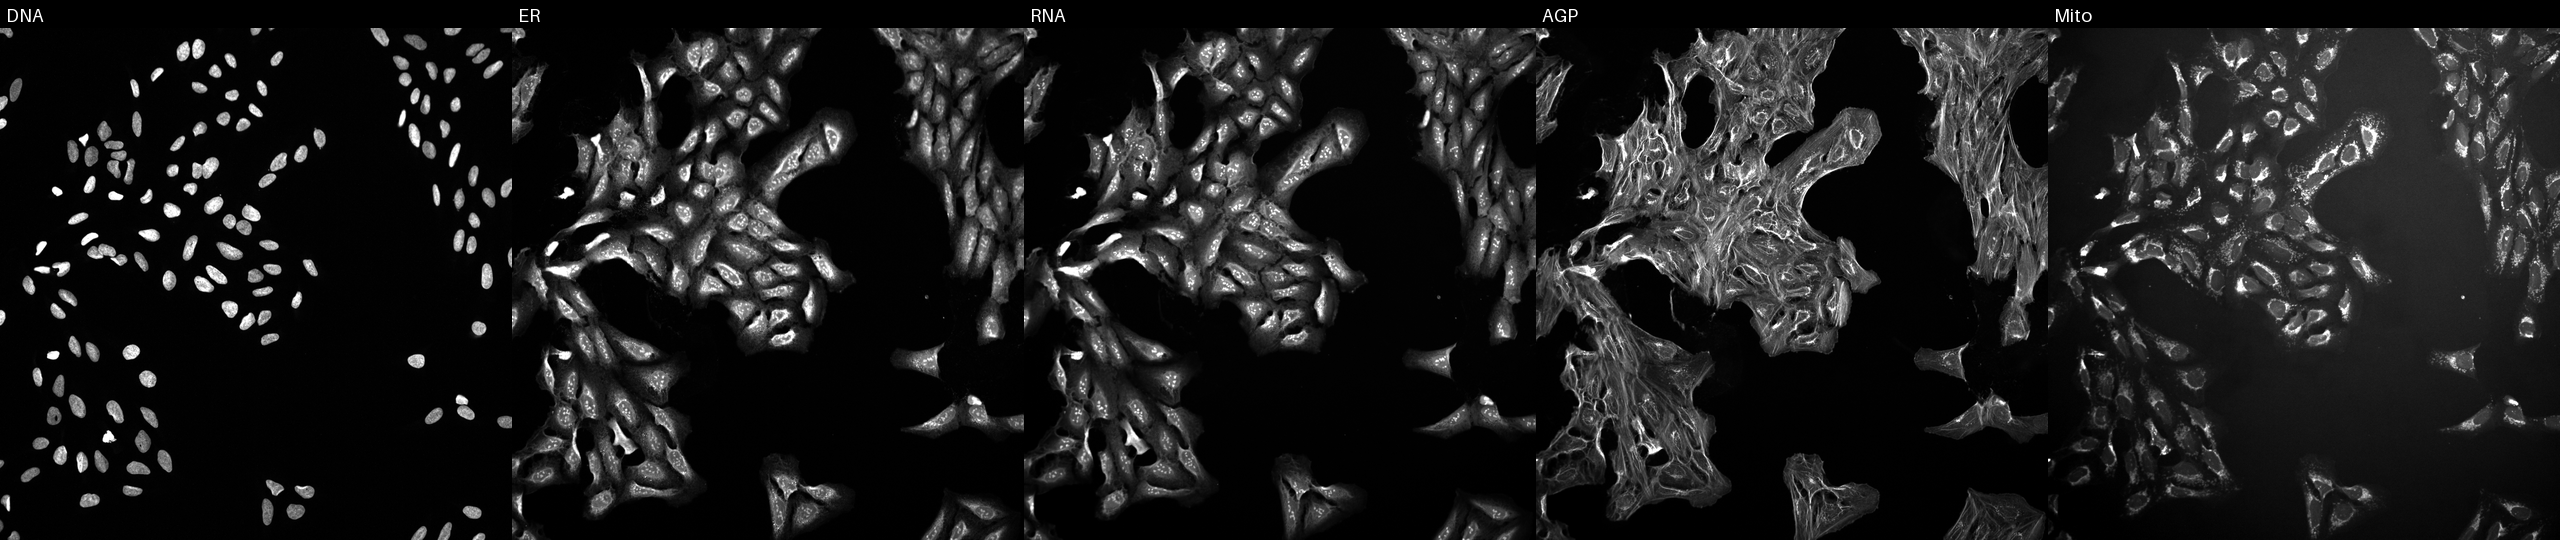
U2OS cells, Cell Painting assay, perturbed with a small-molecule compound (InChIKey FHPOTBQOUBMMCI-UHFFFAOYSA-N). Panels show, left to right, DNA (nuclei); ER (endoplasmic reticulum); RNA (nucleoli and cytoplasmic RNA); AGP (actin cytoskeleton, Golgi, and plasma membrane); Mito (mitochondria). Each panel is percentile-stretched 16-bit fluorescence.